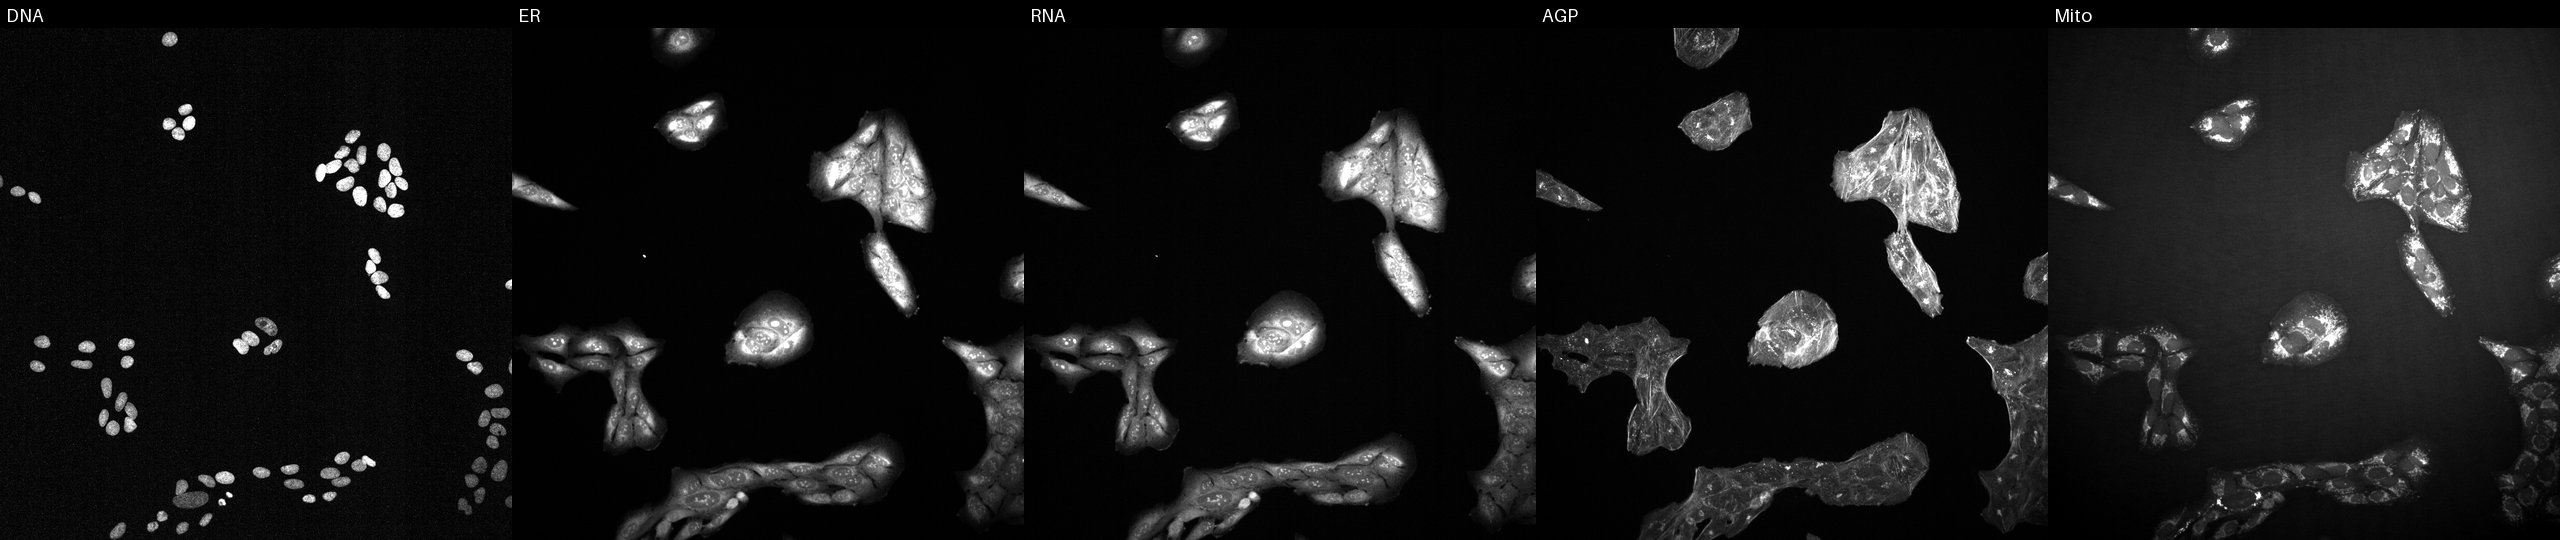
U2OS cells, Cell Painting assay, perturbed with a small-molecule compound (JUMP id JCP2022_100264). Panels show, left to right, DNA (nuclei); ER (endoplasmic reticulum); RNA (nucleoli and cytoplasmic RNA); AGP (actin cytoskeleton, Golgi, and plasma membrane); Mito (mitochondria). Each panel is percentile-stretched 16-bit fluorescence. Source 2, plate 1053599503, well A07.